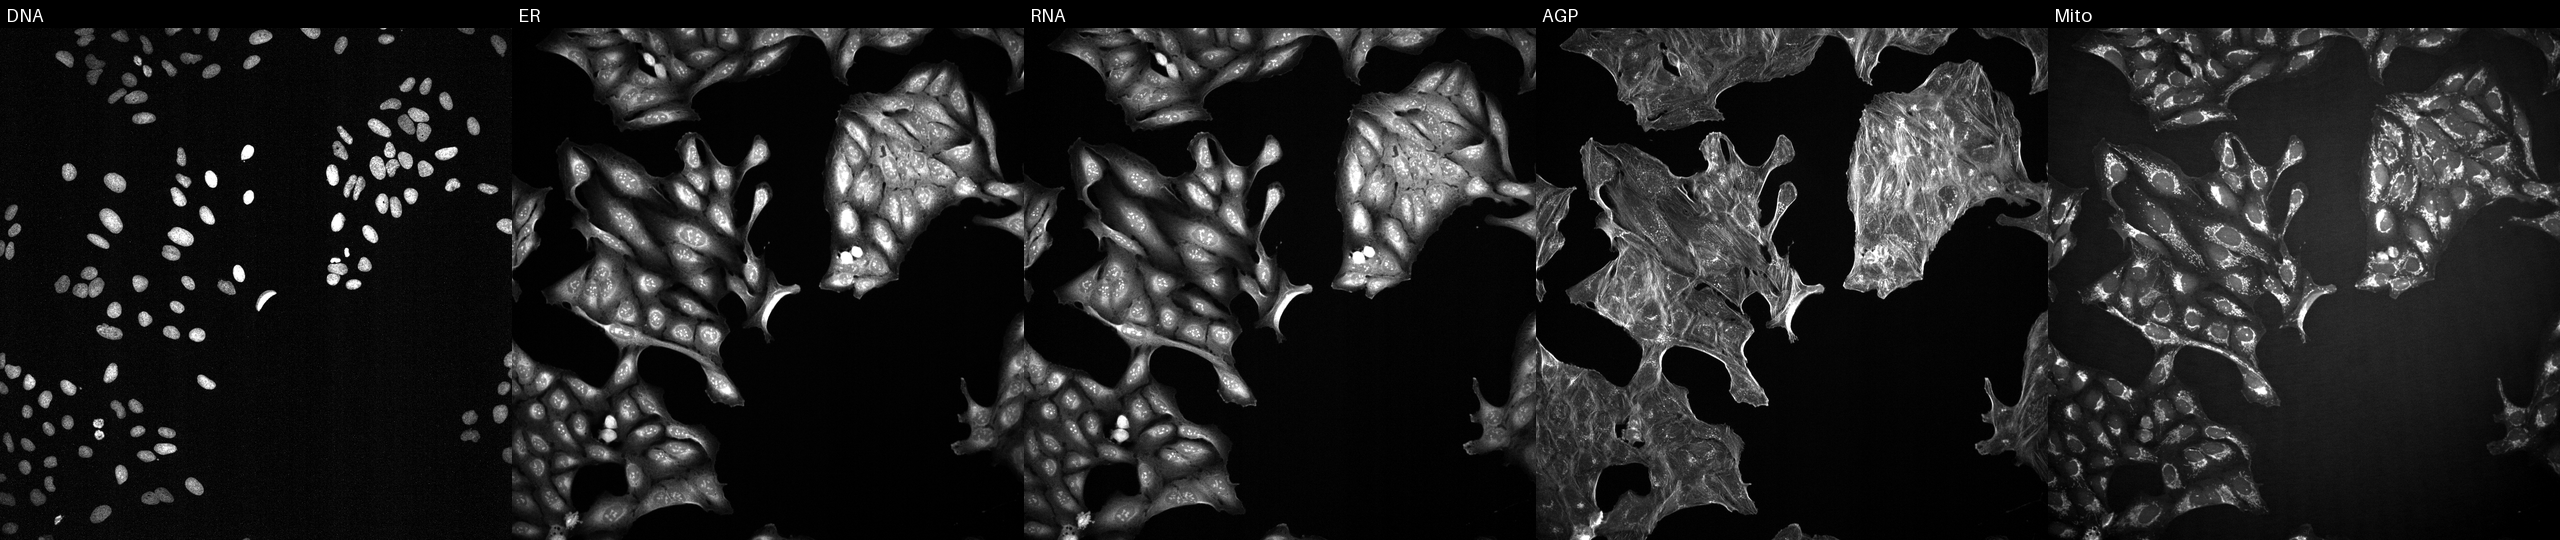
Five-channel Cell Painting image of U2OS cells exposed to DMSO alone as a negative control. Channels (left→right): DNA, ER, RNA, AGP, and Mito.